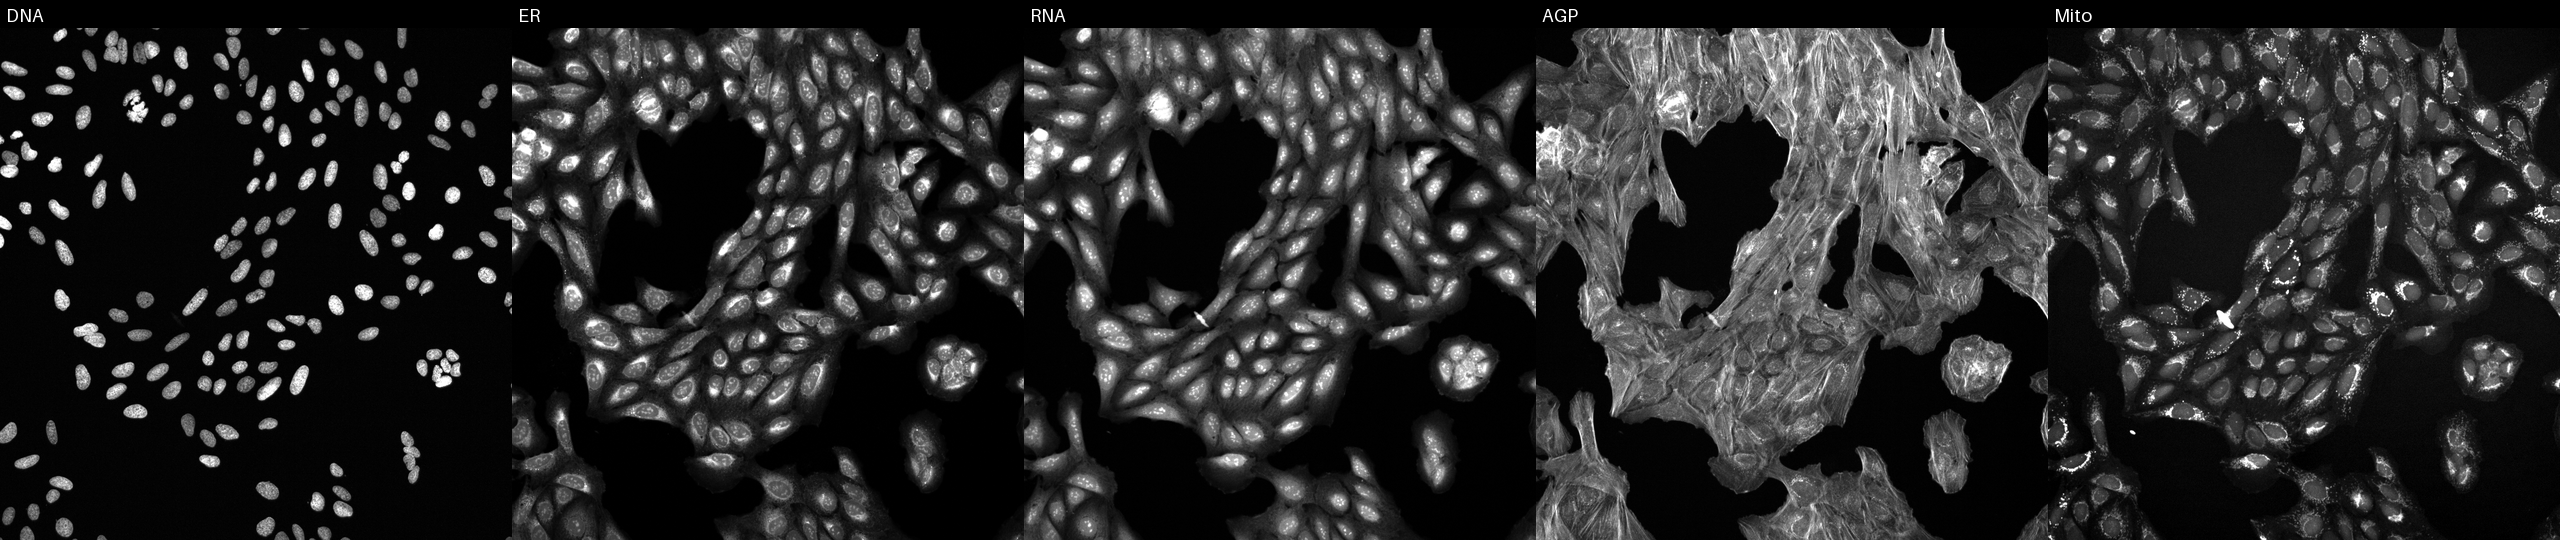
JUMP Cell Painting — TARGET2 plate. U2OS cells exposed to a small-molecule compound. Panels show, left to right, DNA, ER, RNA, AGP, and Mito. Source 6, plate 110000293081, well O03.